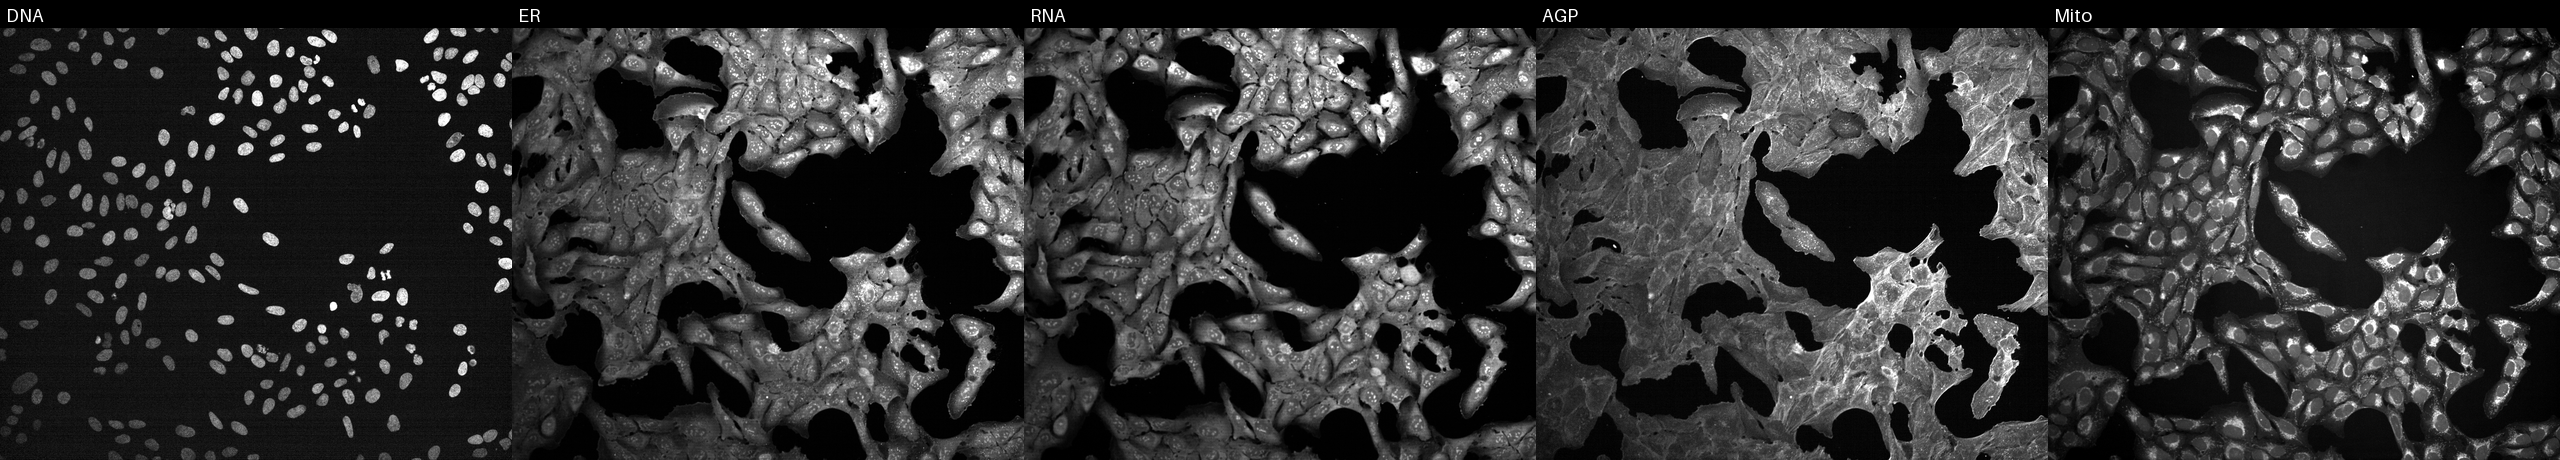
This image strip shows the five Cell Painting channels for a single field of U2OS cells perturbed with a small-molecule compound (JUMP id JCP2022_020163). The five panels, left to right, show DNA (nuclei); ER (endoplasmic reticulum); RNA (nucleoli and cytoplasmic RNA); AGP (actin cytoskeleton, Golgi, and plasma membrane); Mito (mitochondria).